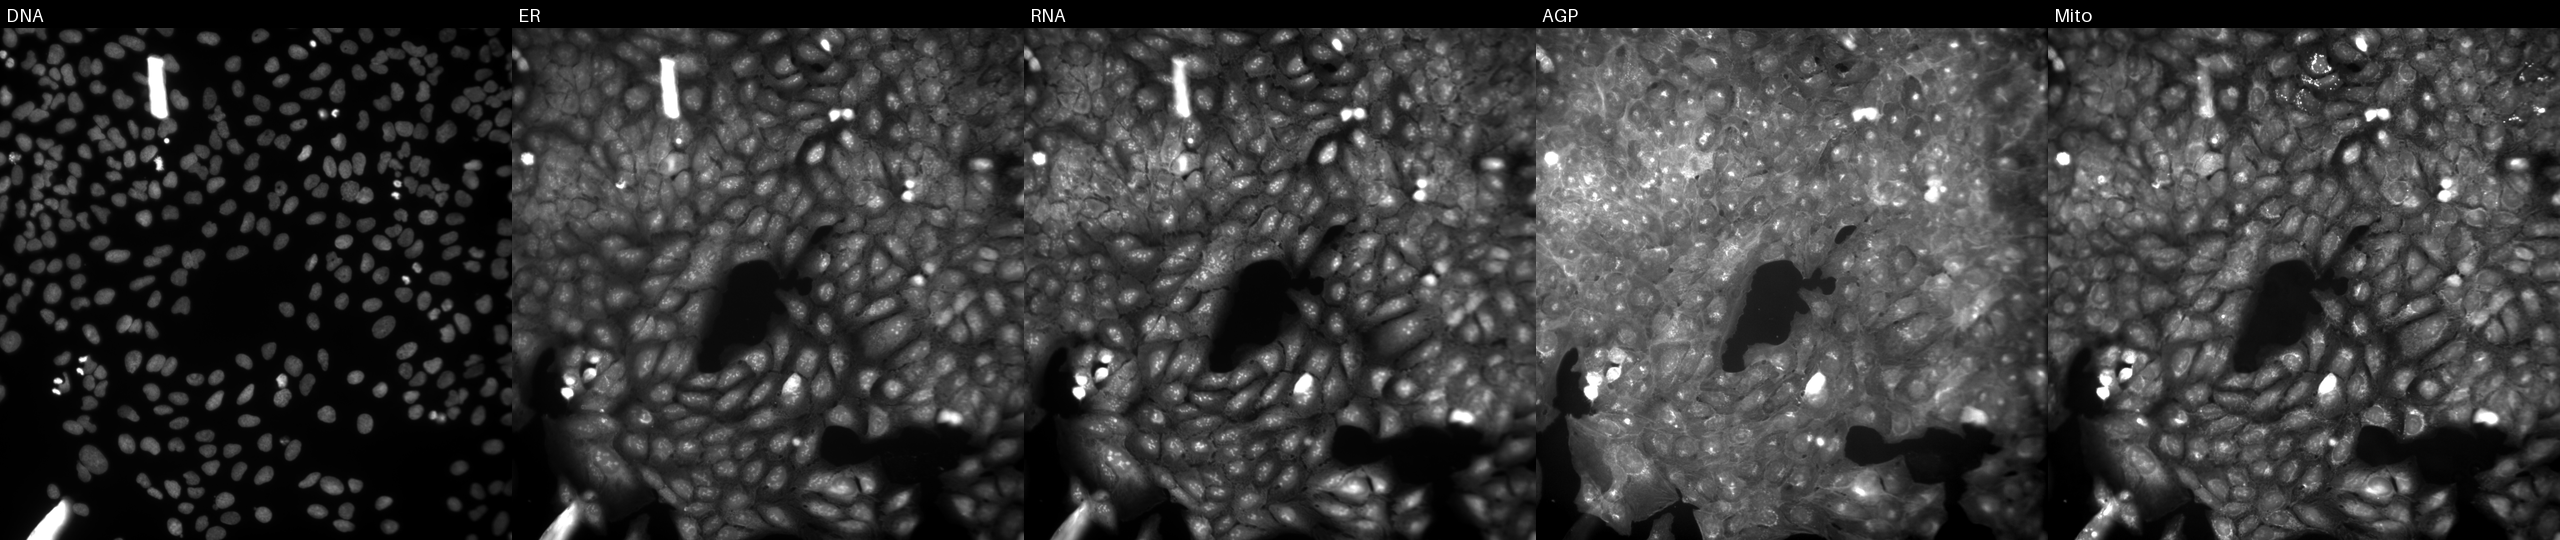
Five-channel Cell Painting image of U2OS cells exposed to a small-molecule compound (InChIKey ONSKPYHSULWDER-UHFFFAOYSA-N) (JUMP id JCP2022_064971). From left to right: DNA (nuclei); ER (endoplasmic reticulum); RNA (nucleoli and cytoplasmic RNA); AGP (actin cytoskeleton, Golgi, and plasma membrane); Mito (mitochondria).